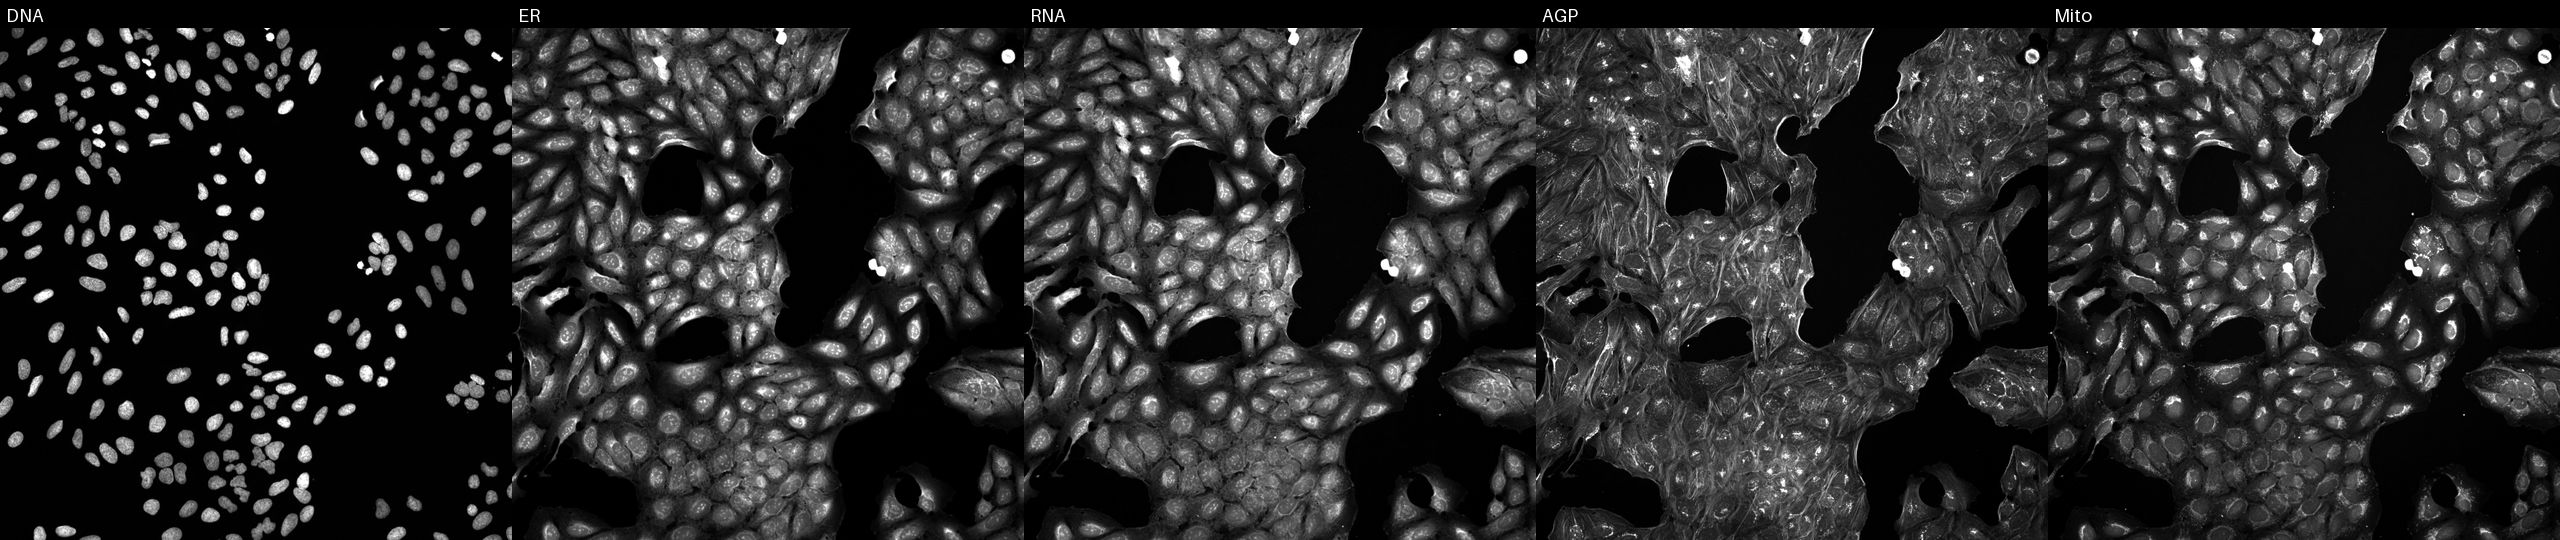
From left to right: DNA, ER, RNA, AGP, and Mito. U2OS osteosarcoma cells exposed to a small-molecule compound [SMILES: CC(C)Cn1nc(C(=O)N2CCCC(n3ccc(C(F)(F)F)n3)C2)c2ccccc2c1=O]. Cell Painting assay, JUMP-CP dataset.